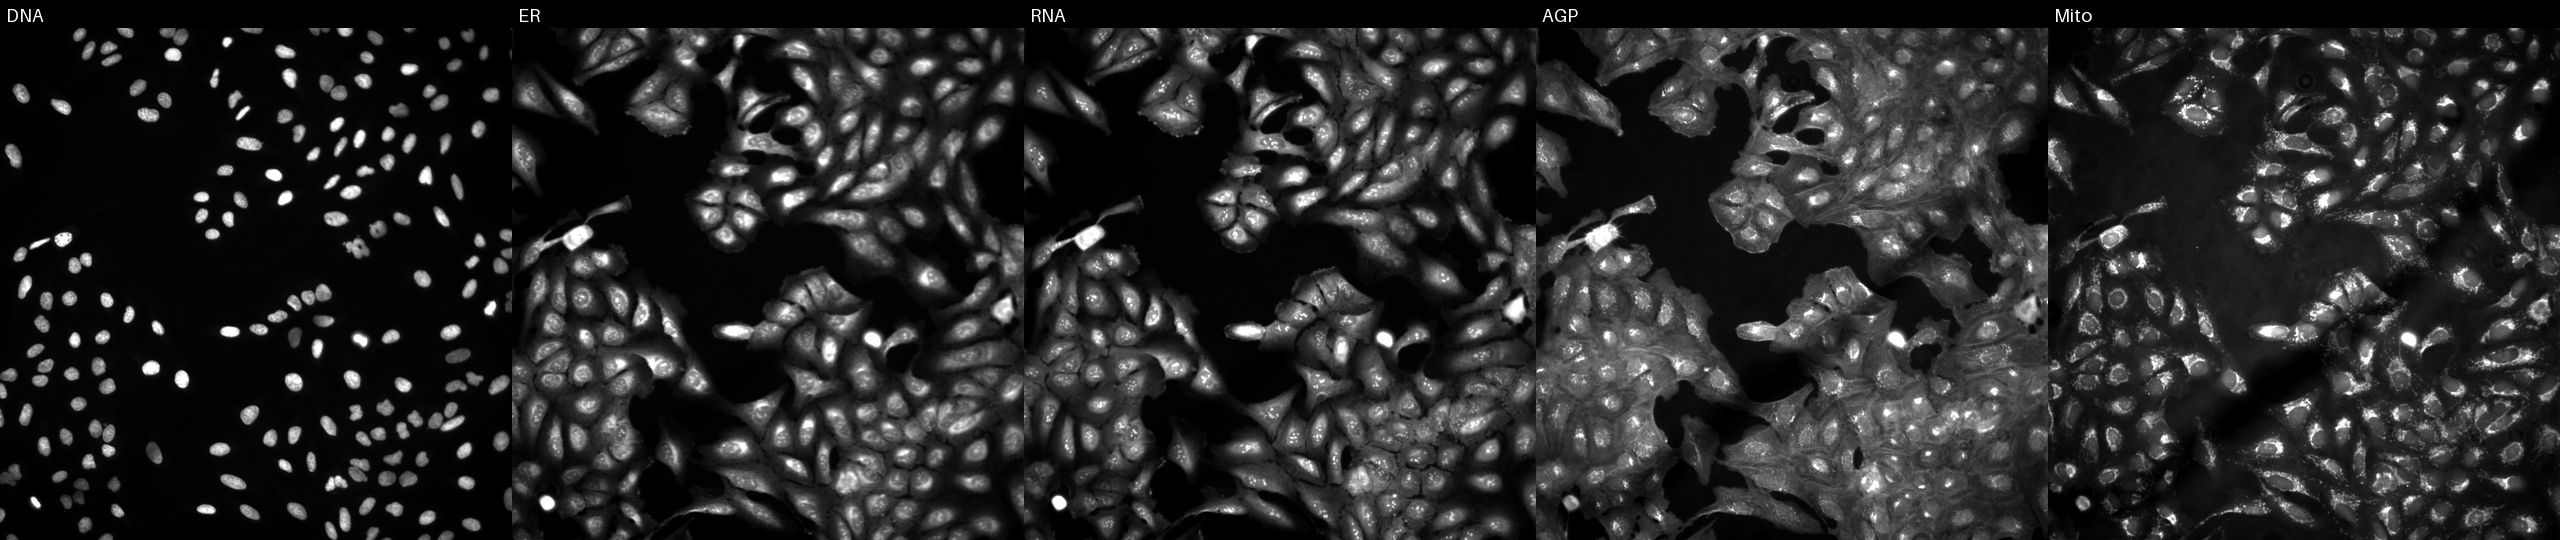
Five-channel Cell Painting image of U2OS cells in an empty control well (no perturbation) (JUMP id JCP2022_999999). From left to right: DNA, ER, RNA, AGP, and Mito. Source 4, plate BR00124793, well C23.